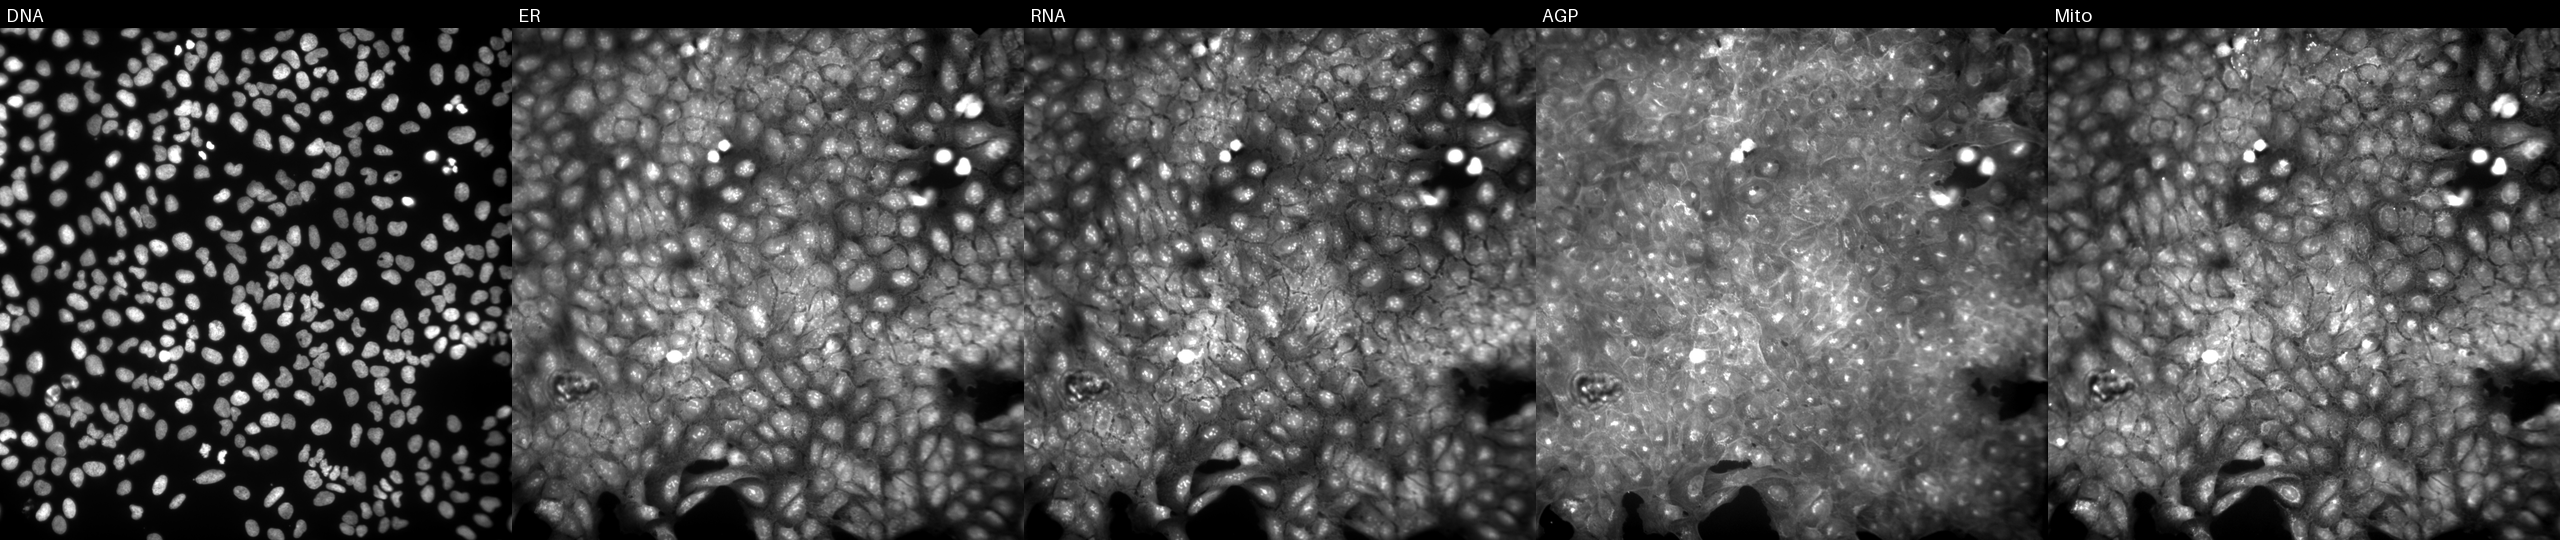
Five-channel Cell Painting image of U2OS cells exposed to a small-molecule compound. From left to right: Hoechst 33342, concanavalin A, SYTO 14, phalloidin and WGA, MitoTracker. Source 9, plate GR00003382, well V46.